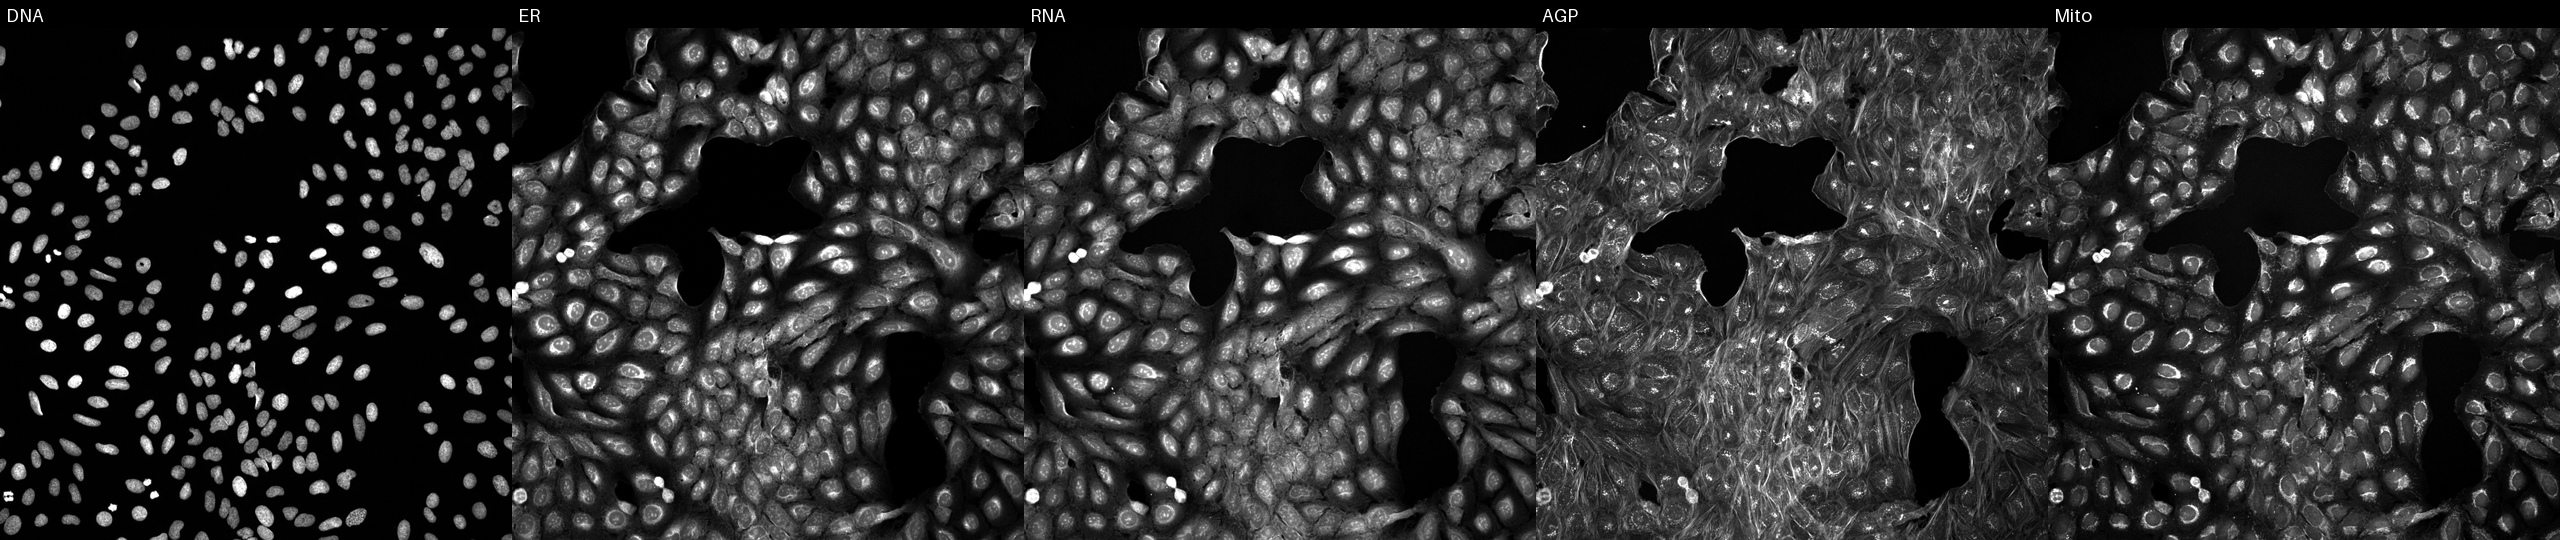
This image strip shows the five Cell Painting channels for a single field of U2OS cells treated with a small-molecule compound (InChIKey NBHPRWLFLUBAIE-UHFFFAOYSA-N). Channels (left→right): DNA (nuclei); ER (endoplasmic reticulum); RNA (nucleoli and cytoplasmic RNA); AGP (actin cytoskeleton, Golgi, and plasma membrane); Mito (mitochondria).